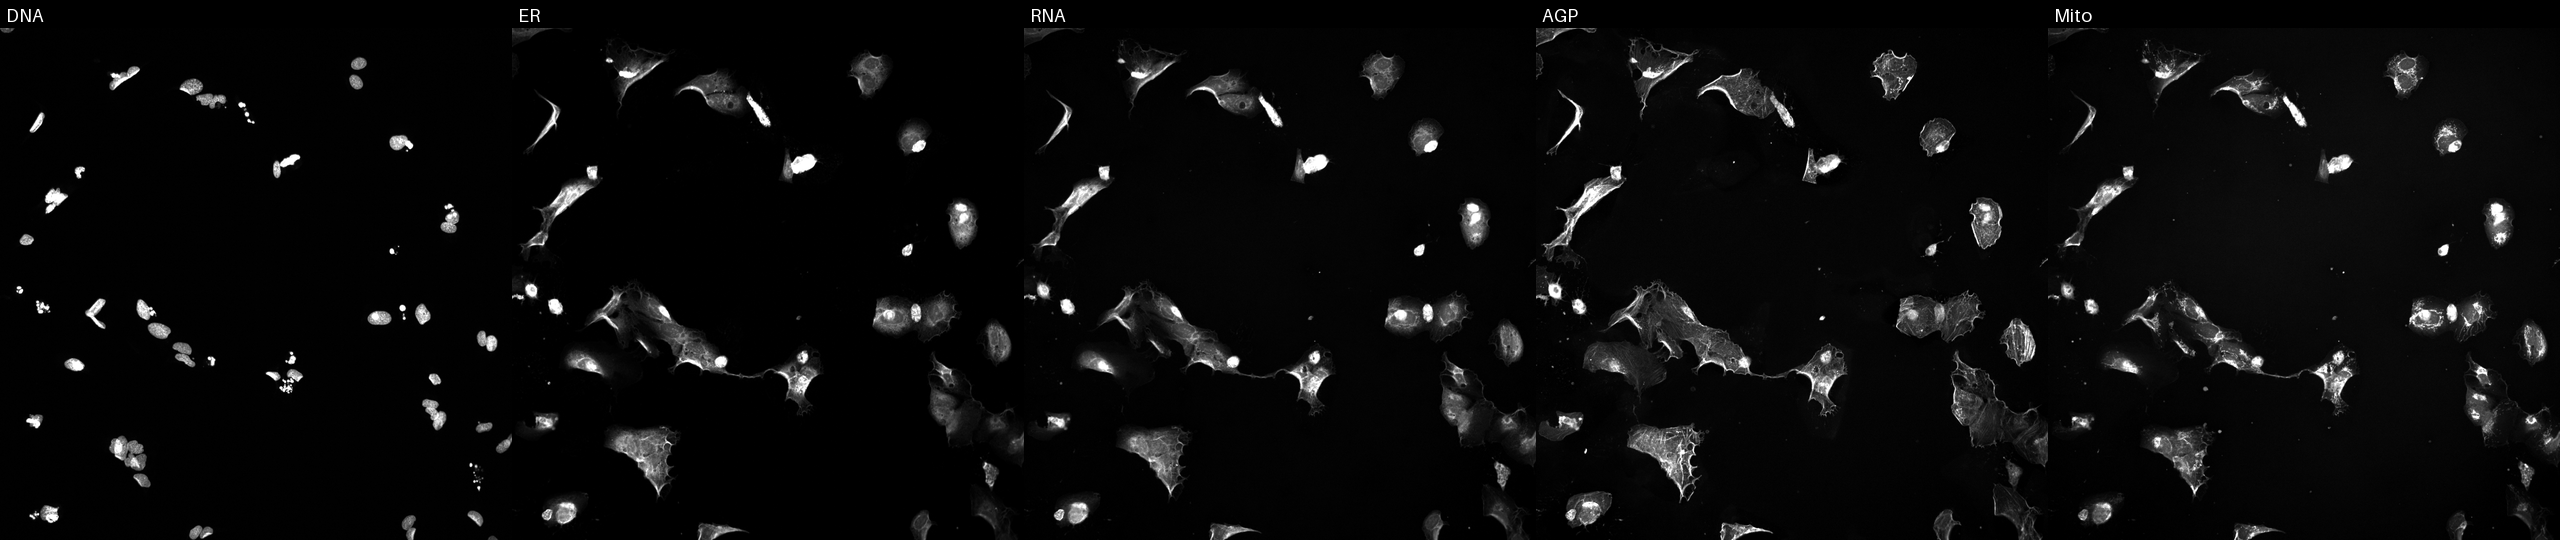
Channels (left→right): DNA (nuclei); ER (endoplasmic reticulum); RNA (nucleoli and cytoplasmic RNA); AGP (actin cytoskeleton, Golgi, and plasma membrane); Mito (mitochondria). U2OS osteosarcoma cells perturbed with a small-molecule compound (InChIKey RVAQIUULWULRNW-UHFFFAOYSA-N) [SMILES: CC(C)c1cc(-c2n[nH]c(=O)n2-c2ccc3c(ccn3C)c2)c(O)cc1O] (JUMP id JCP2022_080920). Cell Painting assay, JUMP-CP dataset. Source 5, plate ACPJUM051, well L22.